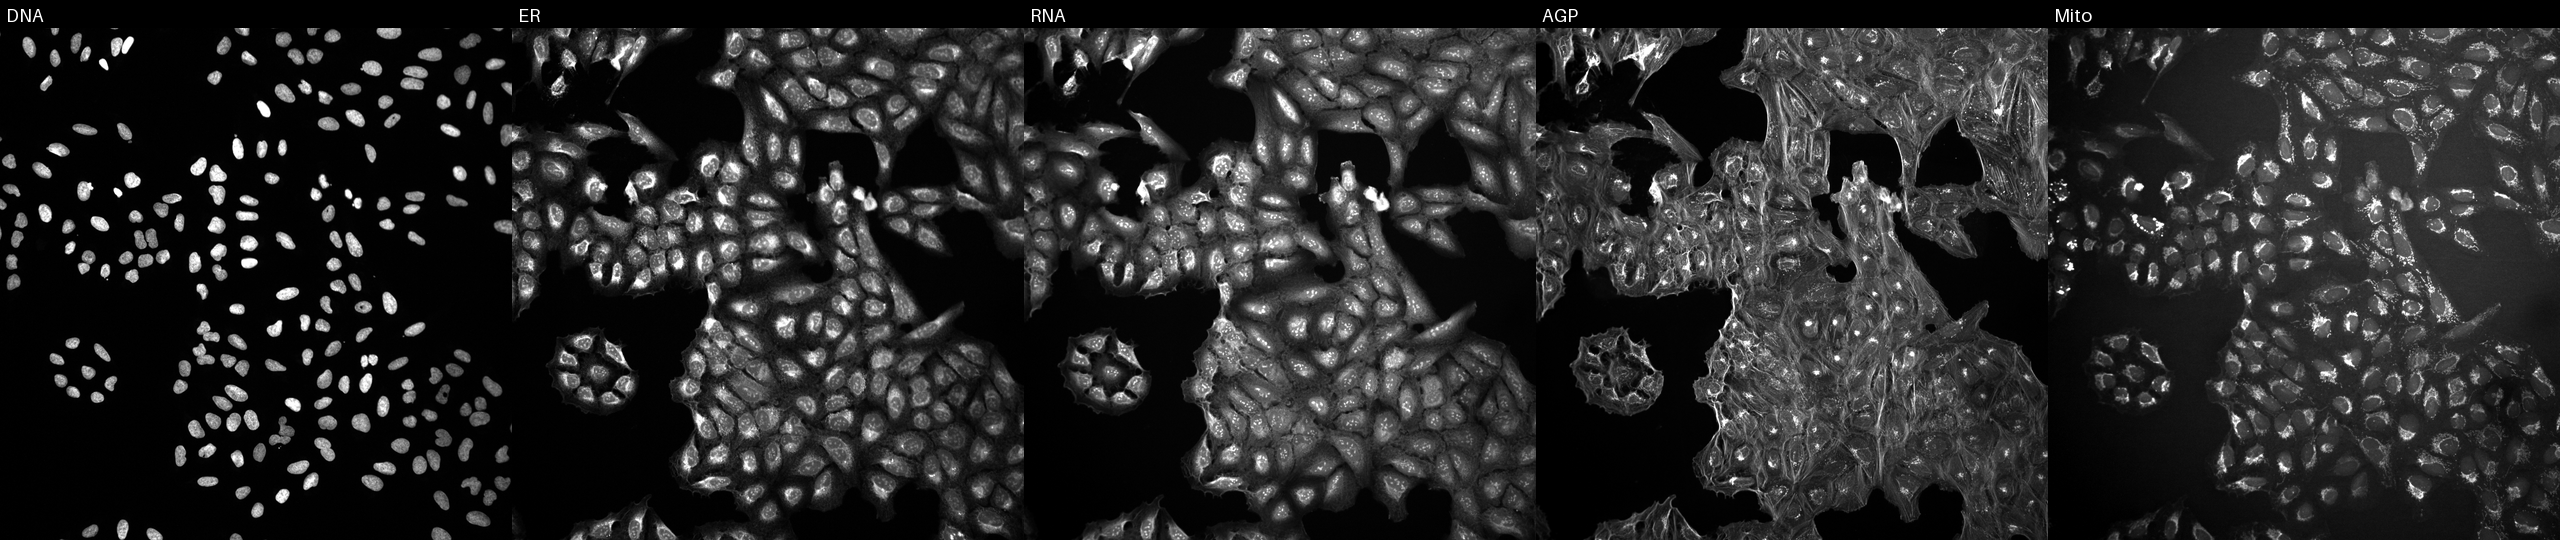
JUMP Cell Painting — COMPOUND plate. U2OS cells in an empty control well (no perturbation) (JUMP id JCP2022_999999). Channels (left→right): DNA (nuclei); ER (endoplasmic reticulum); RNA (nucleoli and cytoplasmic RNA); AGP (actin cytoskeleton, Golgi, and plasma membrane); Mito (mitochondria).